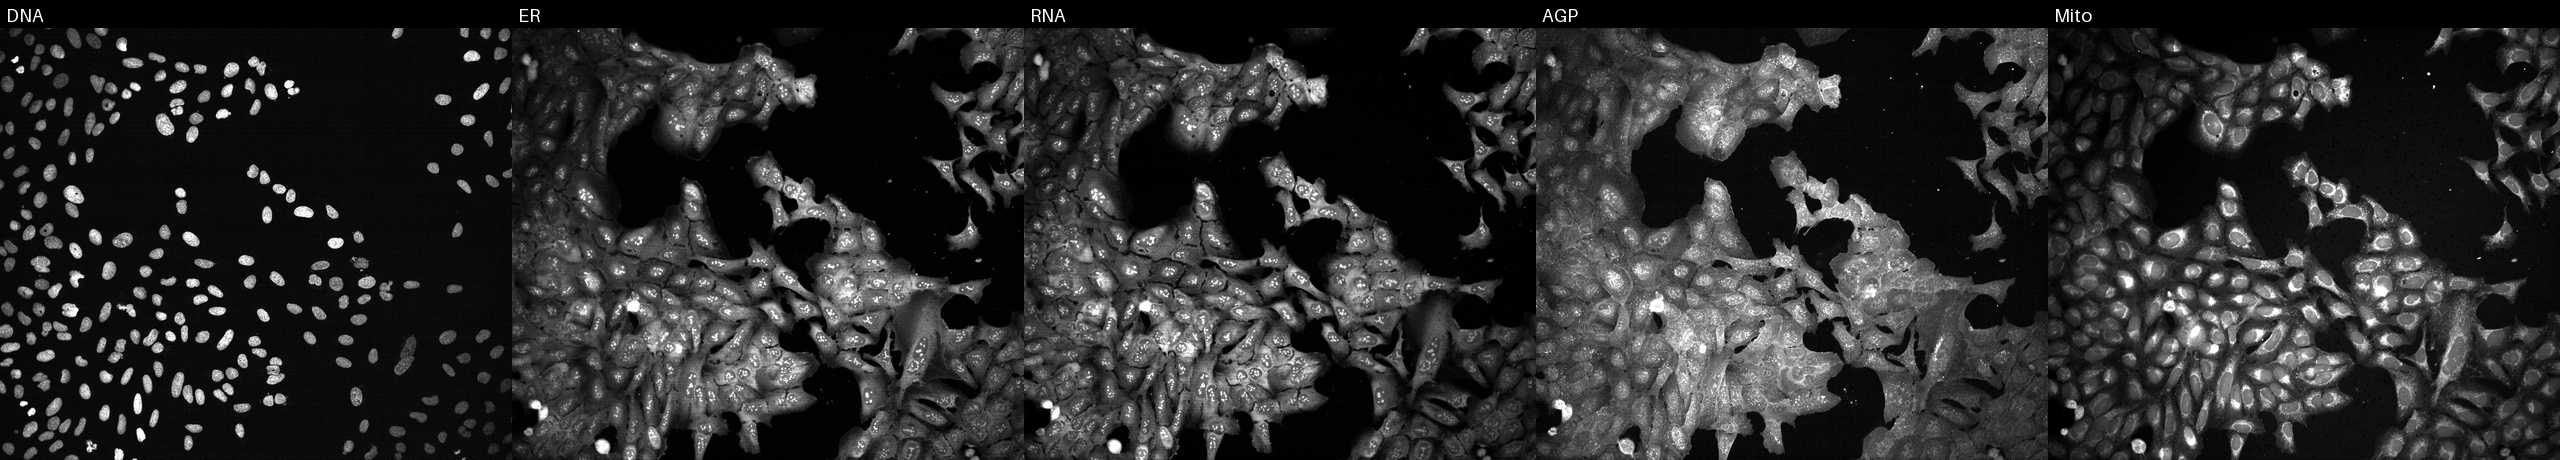
U2OS cells, Cell Painting assay, following CRISPR knockout of ENPP3. From left to right: Hoechst 33342, concanavalin A, SYTO 14, phalloidin and WGA, MitoTracker. Each panel is percentile-stretched 16-bit fluorescence.